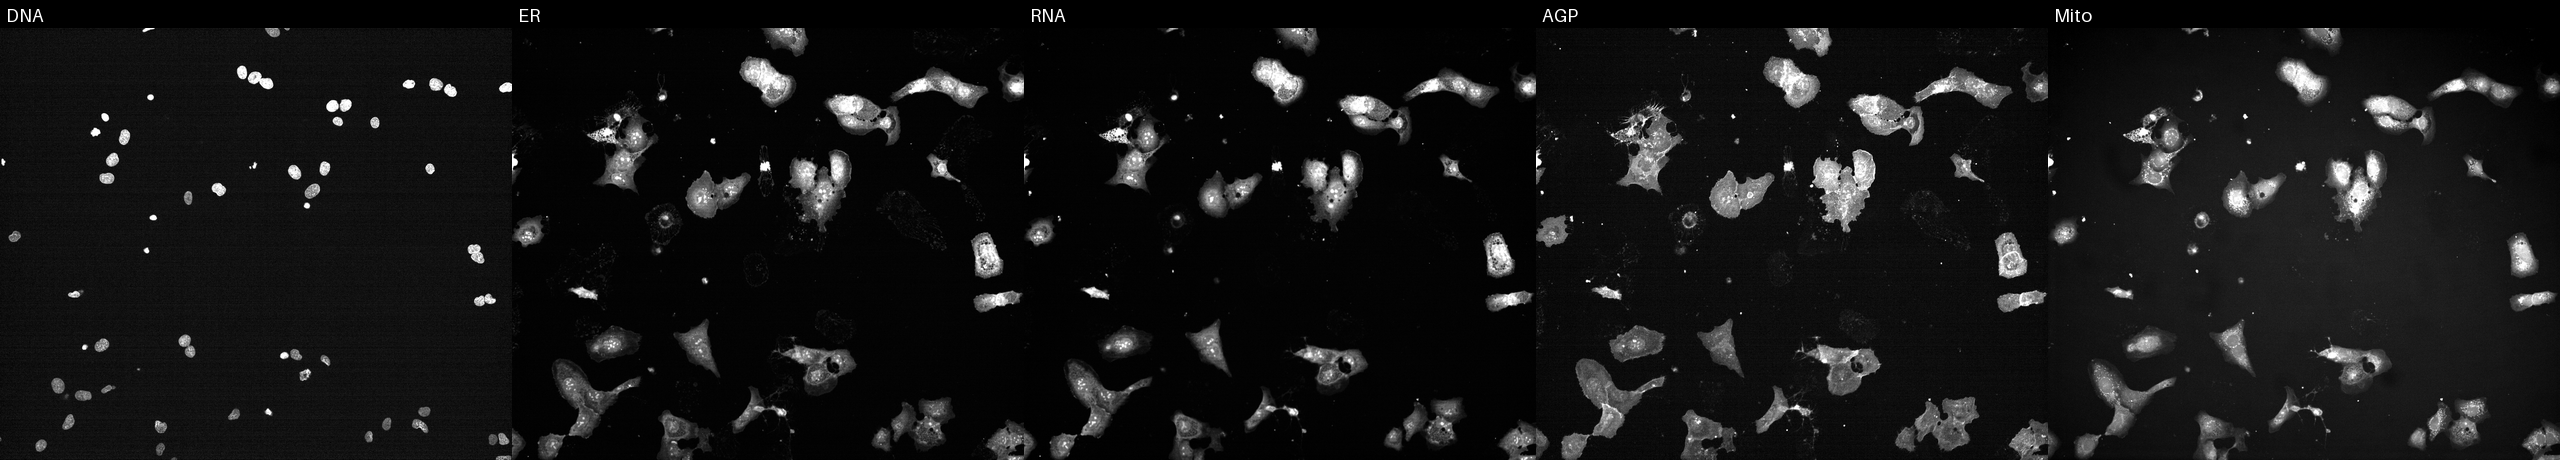
Five-channel Cell Painting image of U2OS cells perturbed with a small-molecule compound (InChIKey AJVXVYTVAAWZAP-UHFFFAOYSA-N) [SMILES: CC1(C)C(=O)N=C2c3ccccc3C(=O)C(=O)C21] (JUMP id JCP2022_001890). The five panels, left to right, show Hoechst 33342, concanavalin A, SYTO 14, phalloidin and WGA, MitoTracker.